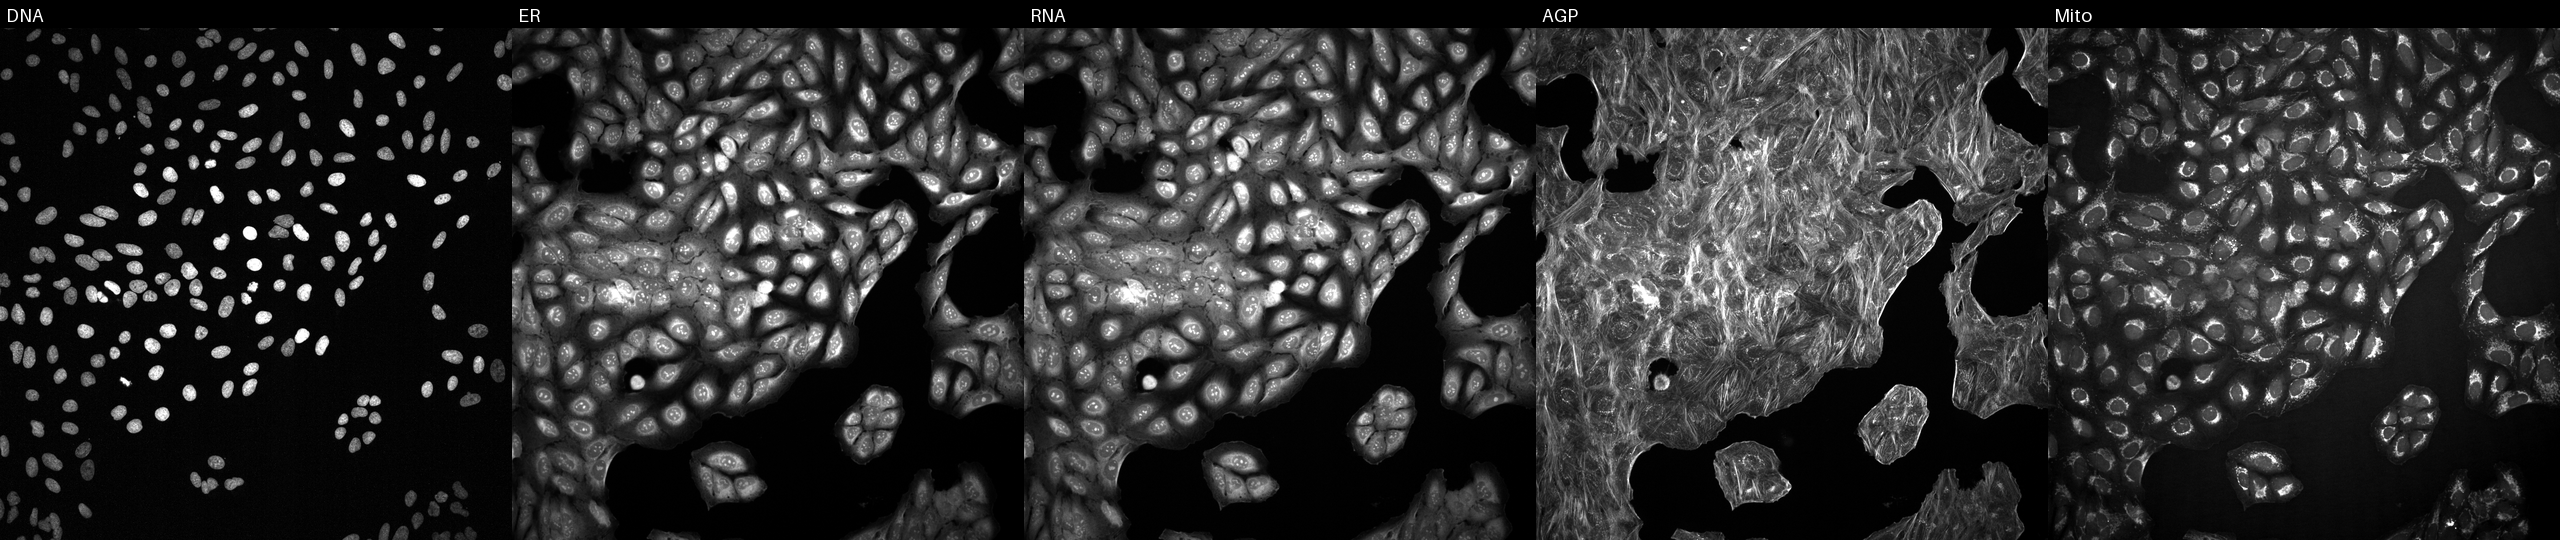
High-content fluorescence microscopy (Cell Painting). Cell line: U2OS. Perturbation: treated with a small-molecule compound (InChIKey PNJHUFYEEPROCX-UHFFFAOYSA-N) [SMILES: CCc1nn(CC(=O)Nc2ccc(N(CC)CC)cc2C)c(=O)c2cc3sccc3n12]. Panels show, left to right, DNA (nuclei); ER (endoplasmic reticulum); RNA (nucleoli and cytoplasmic RNA); AGP (actin cytoskeleton, Golgi, and plasma membrane); Mito (mitochondria).